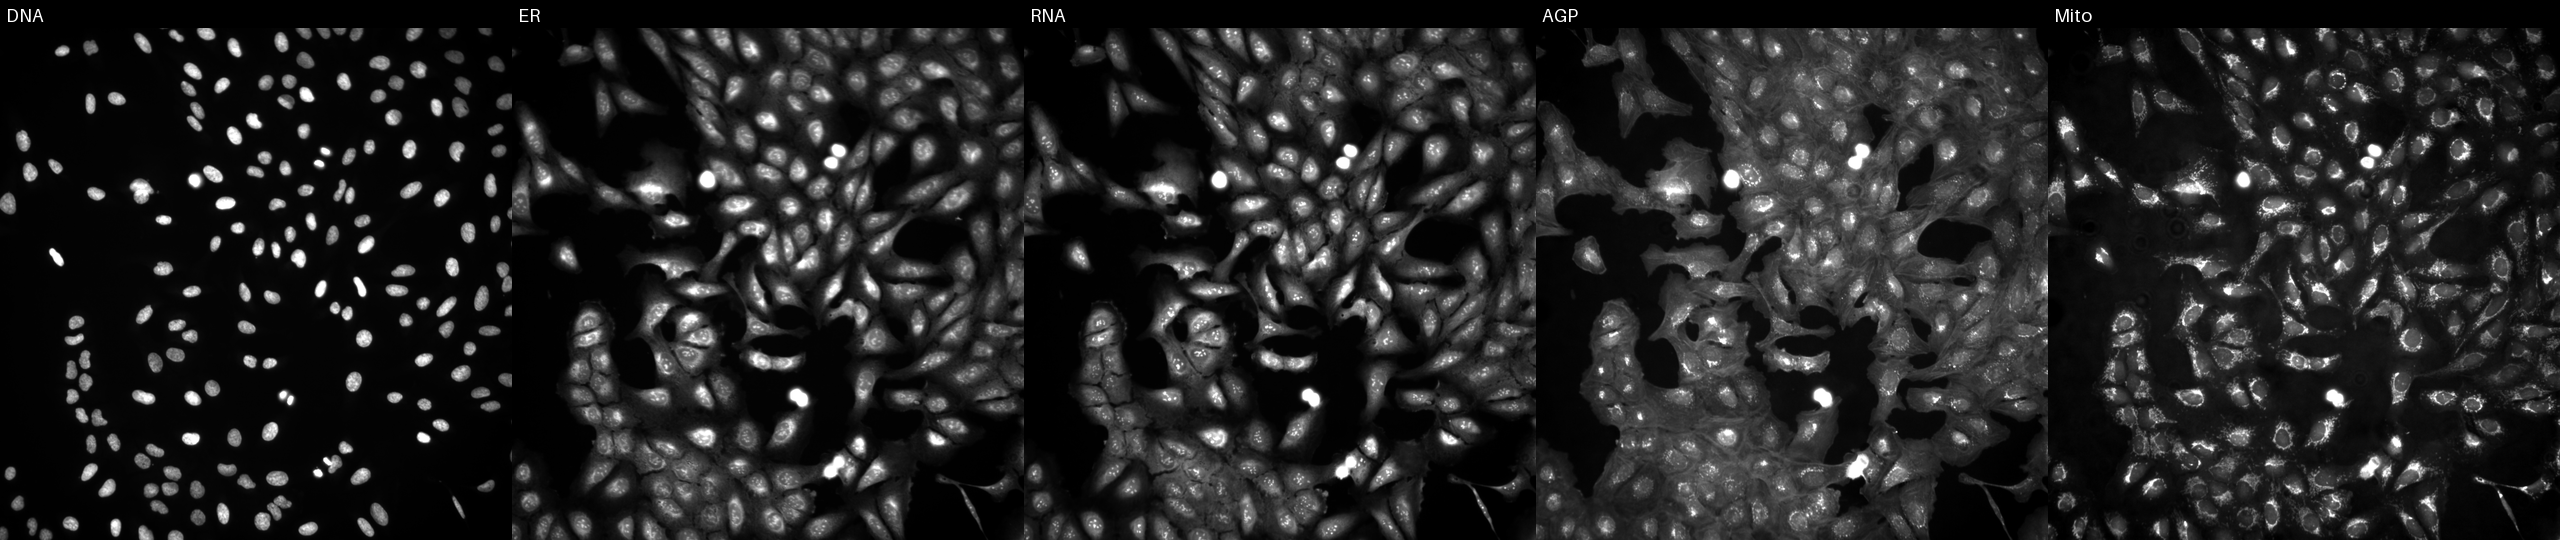
Five-channel Cell Painting image of U2OS cells in an empty control well (no perturbation). Panels show, left to right, DNA (nuclei); ER (endoplasmic reticulum); RNA (nucleoli and cytoplasmic RNA); AGP (actin cytoskeleton, Golgi, and plasma membrane); Mito (mitochondria). Source 4, plate BR00124793, well C11.